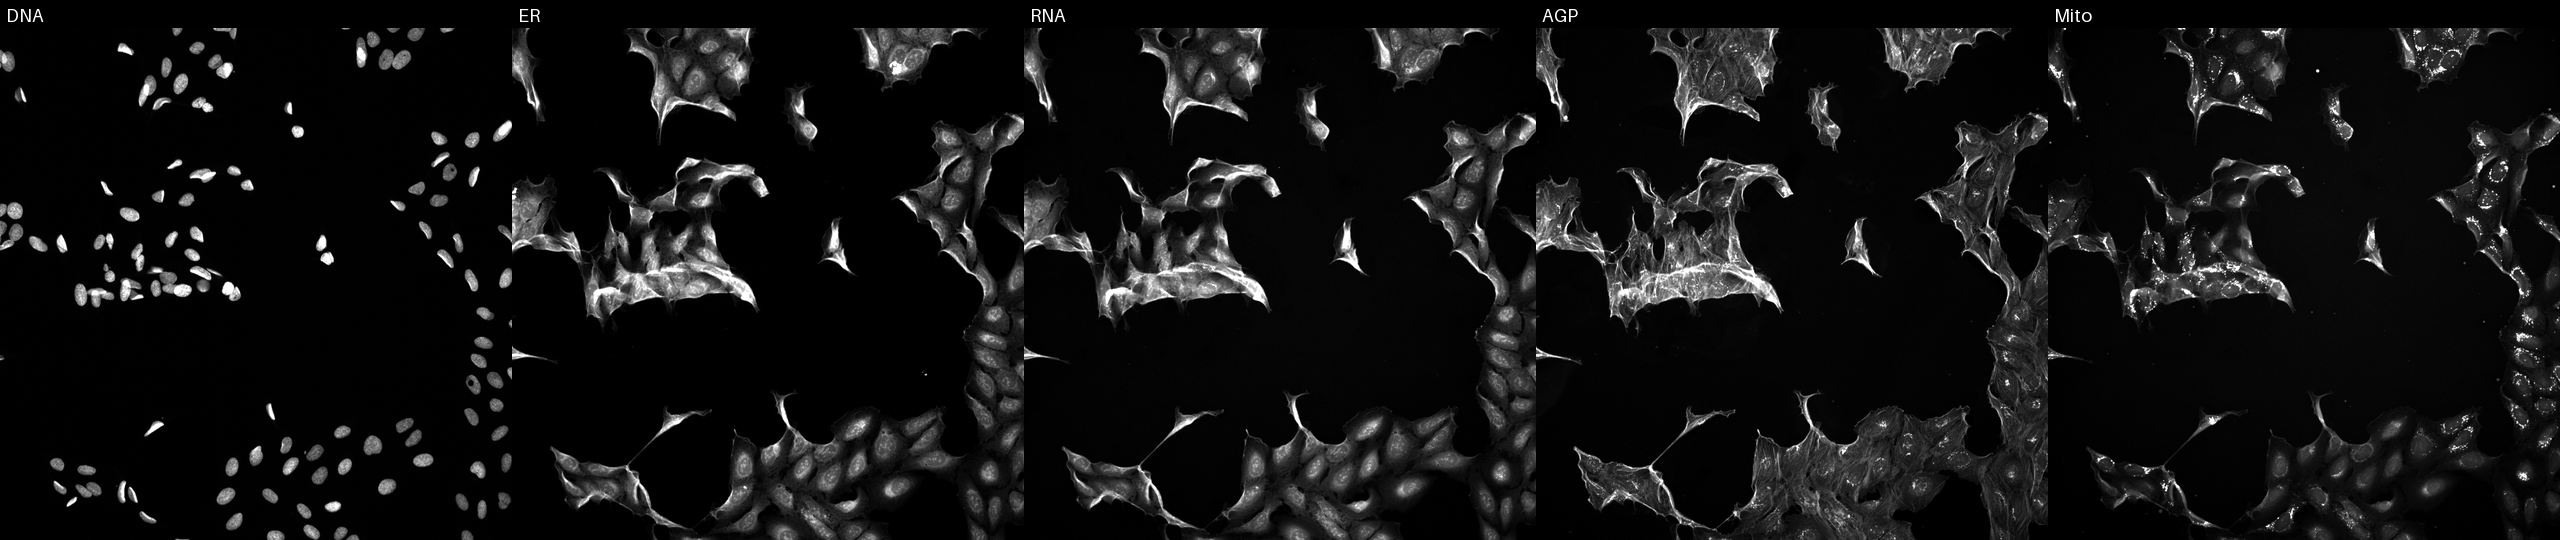
Panels show, left to right, DNA, ER, RNA, AGP, and Mito. U2OS osteosarcoma cells treated with a small-molecule compound (InChIKey WGZOTBUYUFBEPZ-UHFFFAOYSA-N) (JUMP id JCP2022_098688). Cell Painting assay, JUMP-CP dataset. Source 5, plate ACPJUM051, well B09.